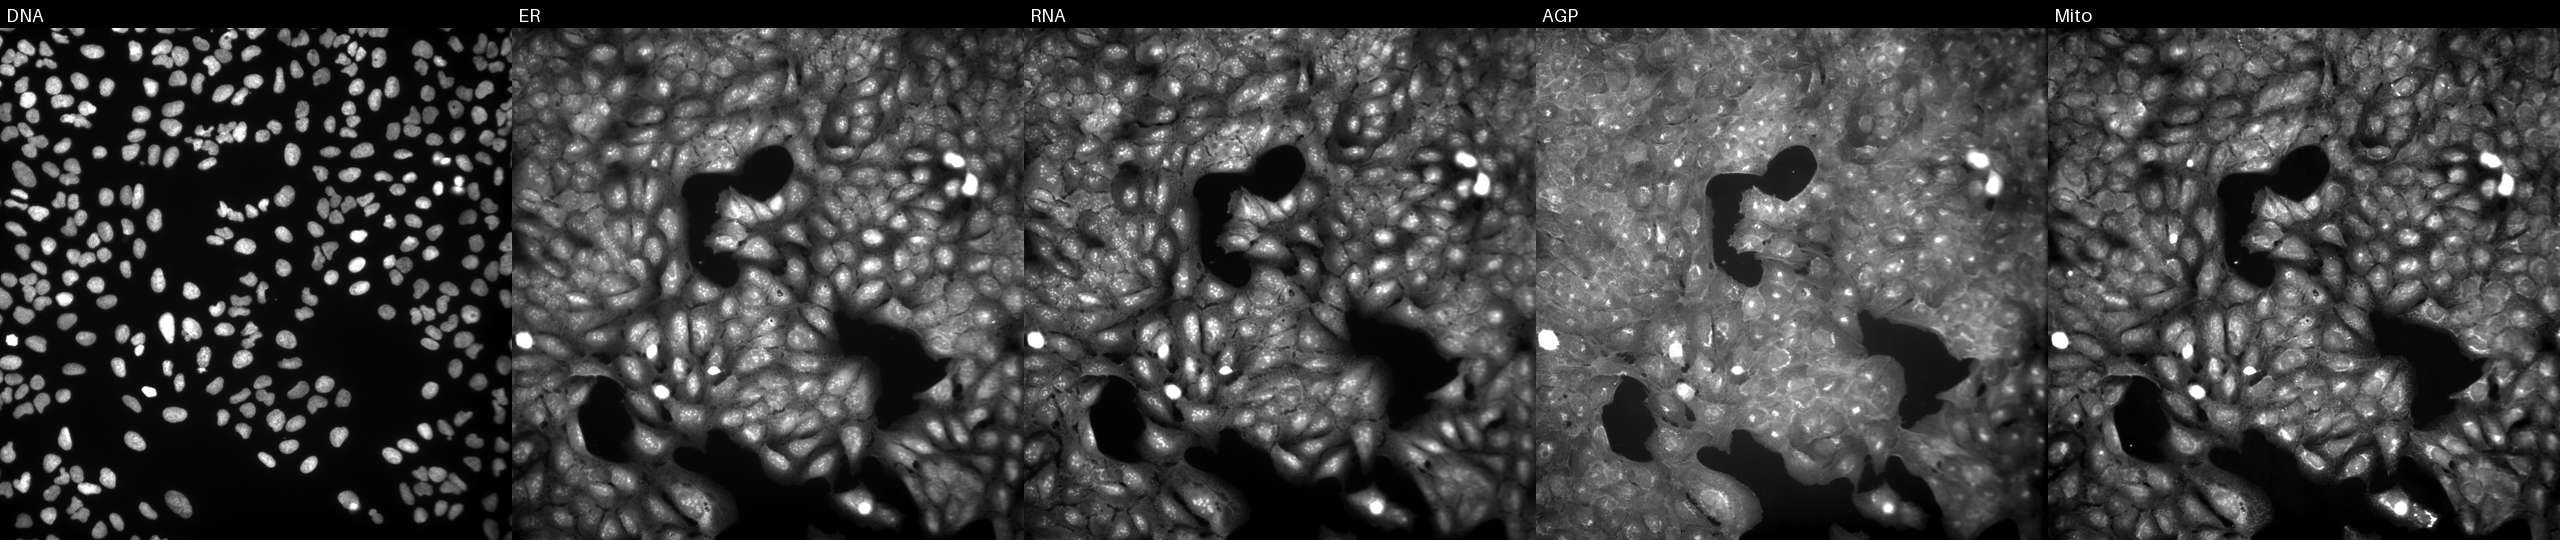
Channels (left→right): DNA (nuclei); ER (endoplasmic reticulum); RNA (nucleoli and cytoplasmic RNA); AGP (actin cytoskeleton, Golgi, and plasma membrane); Mito (mitochondria). U2OS osteosarcoma cells exposed to a small-molecule compound (InChIKey PMCYLMCDXBFKBF-UHFFFAOYSA-N). Cell Painting assay, JUMP-CP dataset. Source 9, plate GR00003382, well L42.